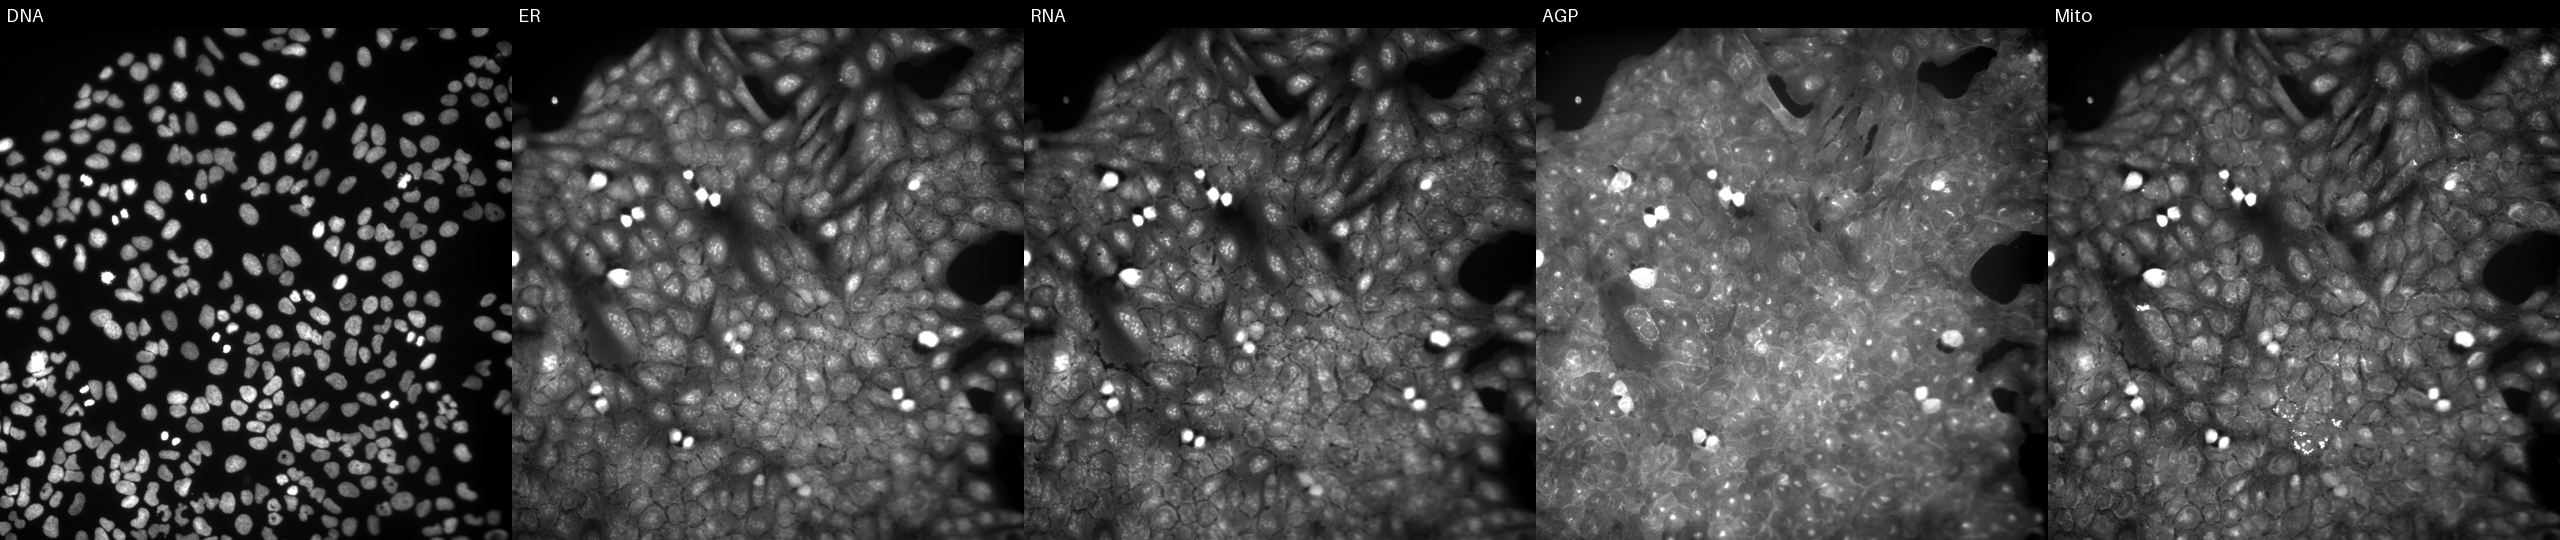
High-content fluorescence microscopy (Cell Painting). Cell line: U2OS. Perturbation: treated with DMSO vehicle only (negative control). From left to right: Hoechst 33342, concanavalin A, SYTO 14, phalloidin and WGA, MitoTracker.